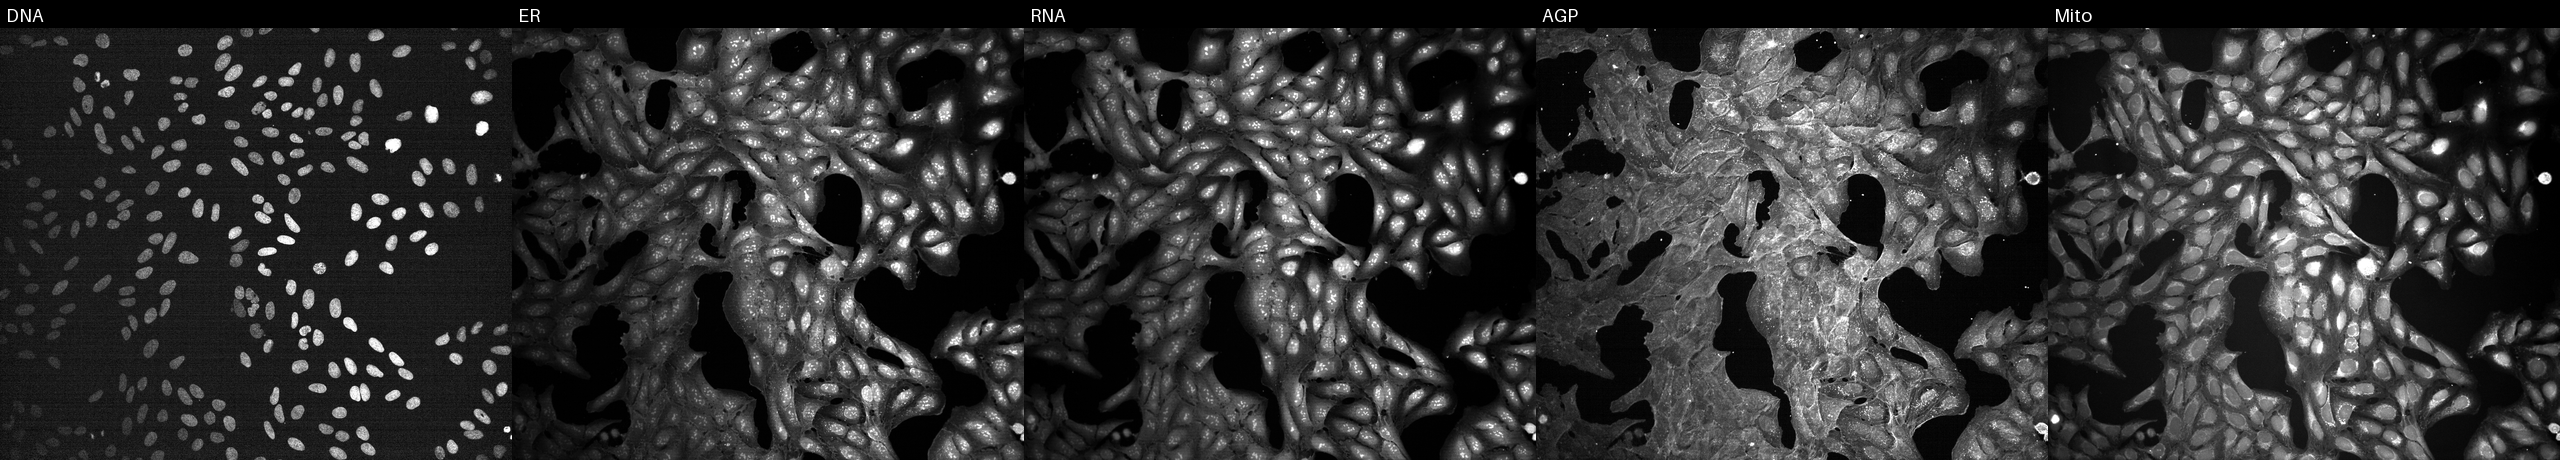
High-content fluorescence microscopy (Cell Painting). Cell line: U2OS. Perturbation: treated with a small-molecule compound (InChIKey LPYXWGMUVRGUOY-UHFFFAOYSA-N). Panels show, left to right, DNA (nuclei); ER (endoplasmic reticulum); RNA (nucleoli and cytoplasmic RNA); AGP (actin cytoskeleton, Golgi, and plasma membrane); Mito (mitochondria).